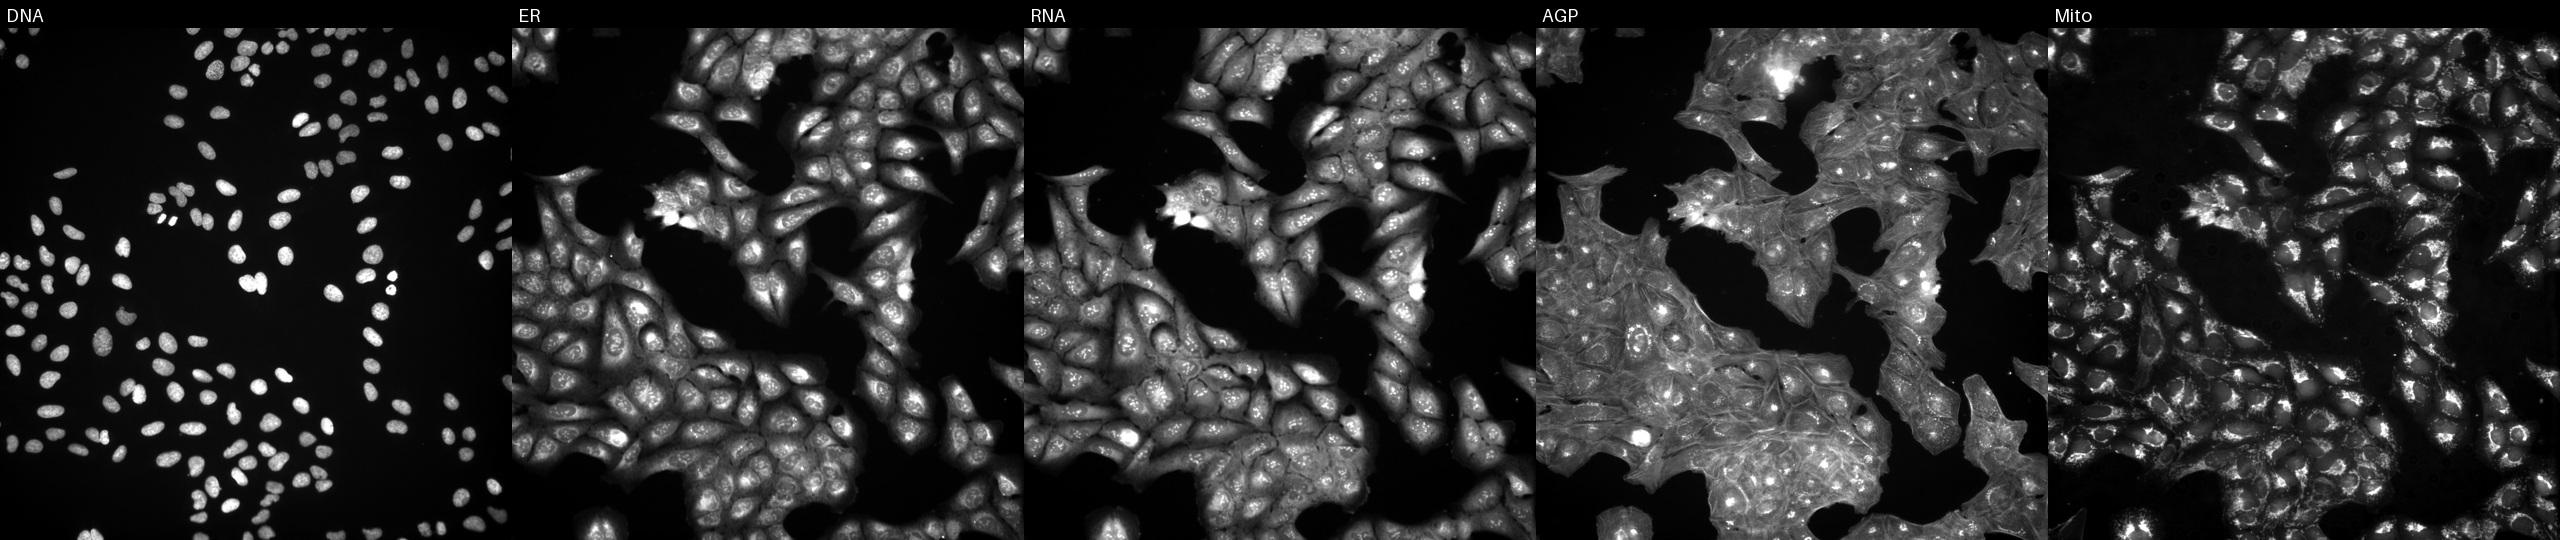
This image strip shows the five Cell Painting channels for a single field of U2OS cells untreated (empty-well control). From left to right: DNA, ER, RNA, AGP, and Mito.